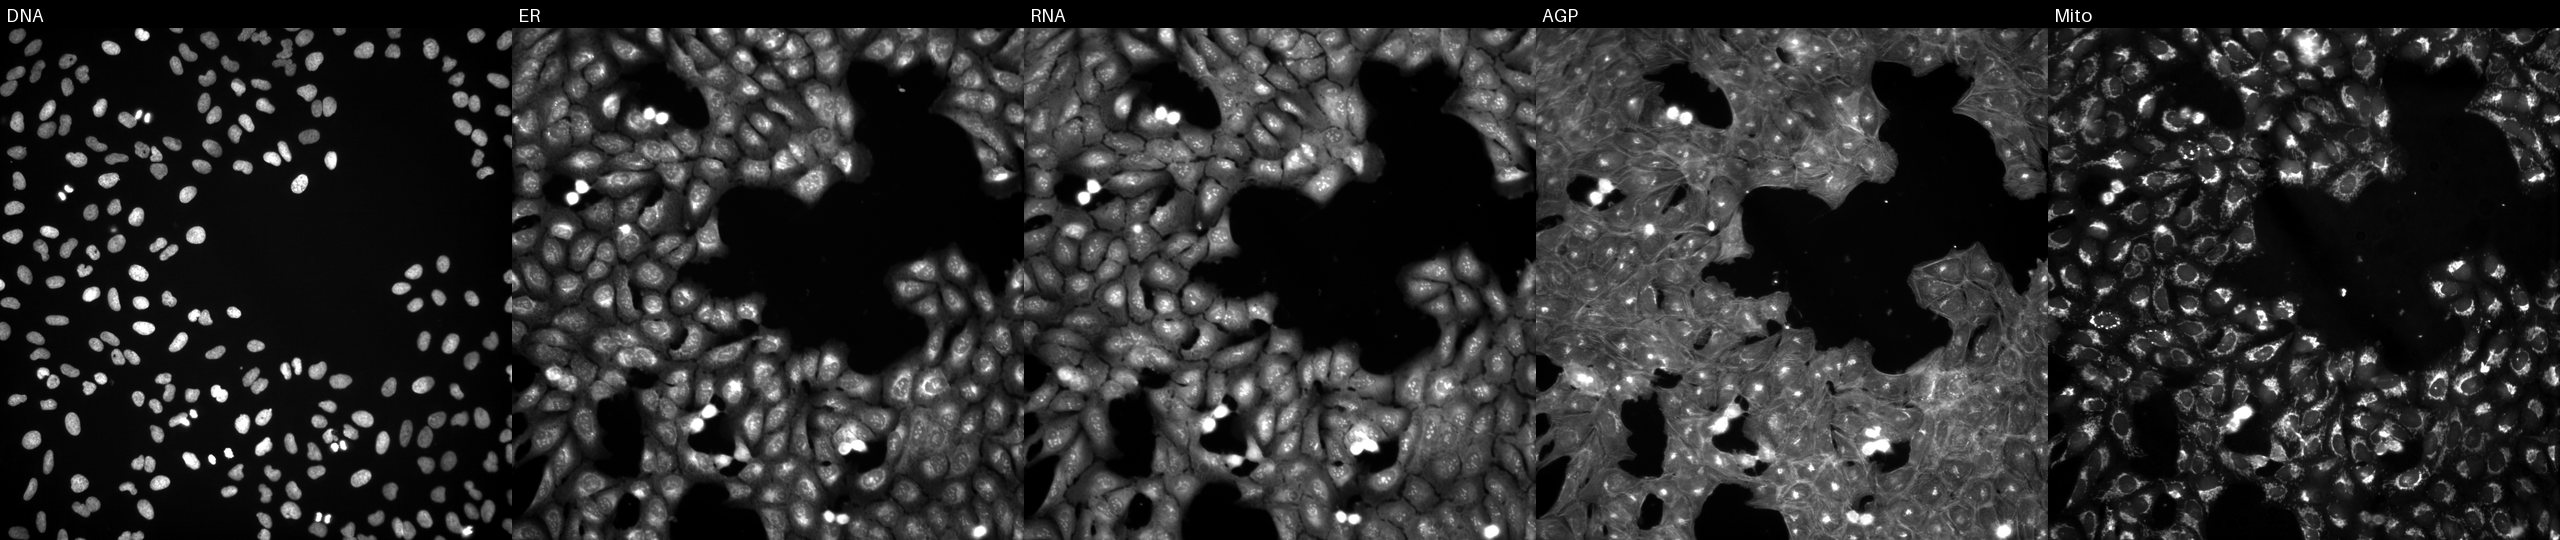
Five-channel Cell Painting image of U2OS cells treated with DMSO vehicle only (negative control) (JUMP id JCP2022_033924). The five panels, left to right, show Hoechst 33342, concanavalin A, SYTO 14, phalloidin and WGA, MitoTracker.